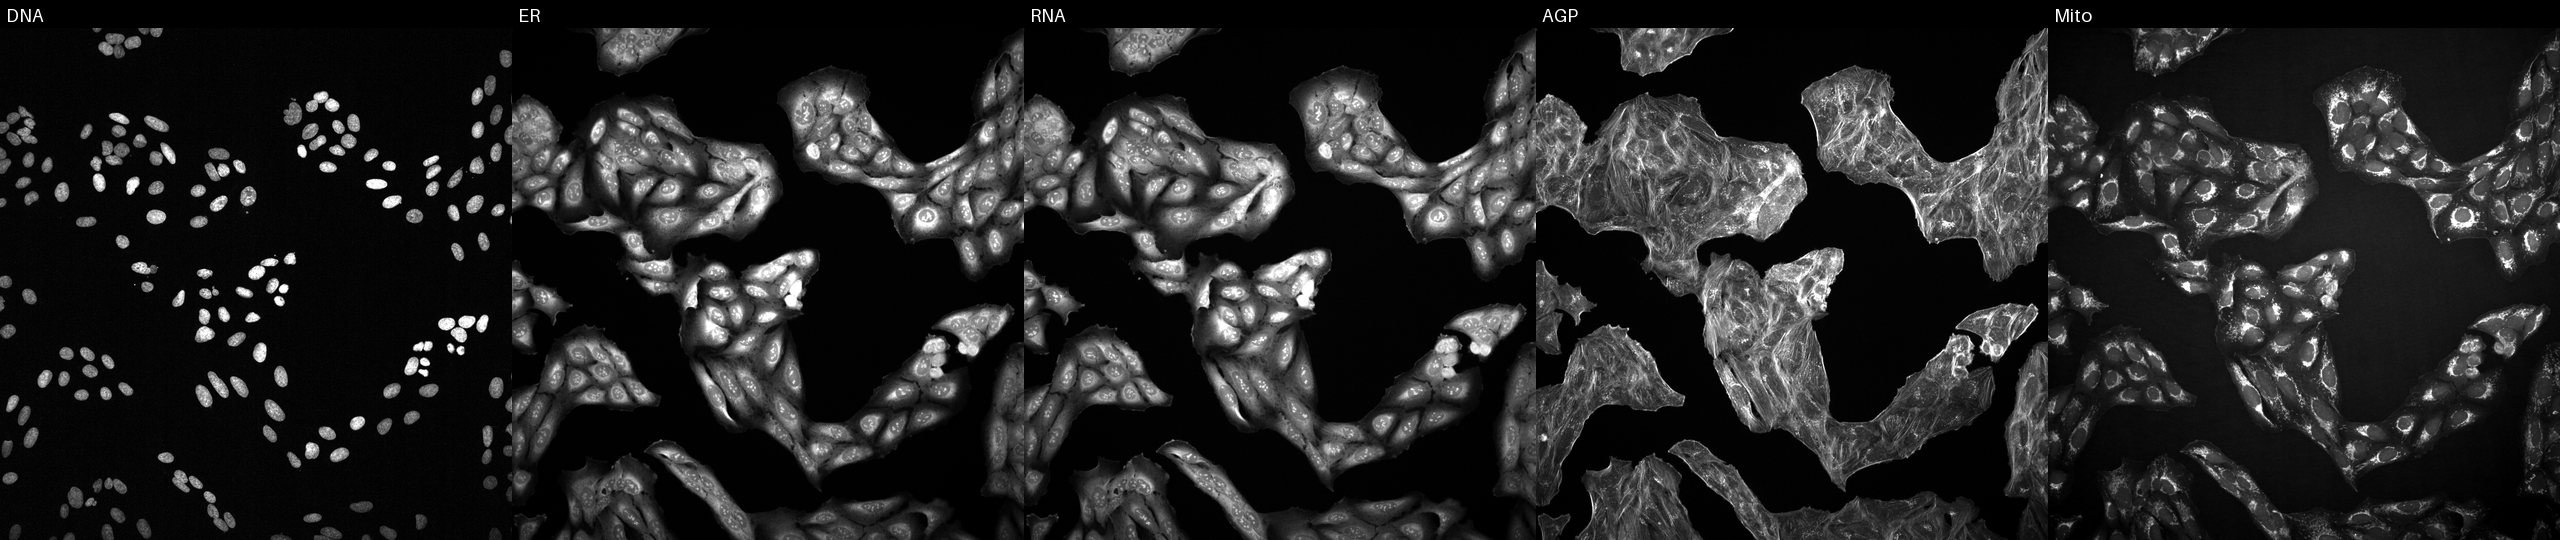
U2OS cells, Cell Painting assay, exposed to a small-molecule compound (InChIKey KBEGQASQCWZEBX-UHFFFAOYSA-N). Panels show, left to right, DNA (nuclei); ER (endoplasmic reticulum); RNA (nucleoli and cytoplasmic RNA); AGP (actin cytoskeleton, Golgi, and plasma membrane); Mito (mitochondria). Each panel is percentile-stretched 16-bit fluorescence. Source 2, plate 1053601756, well E08.